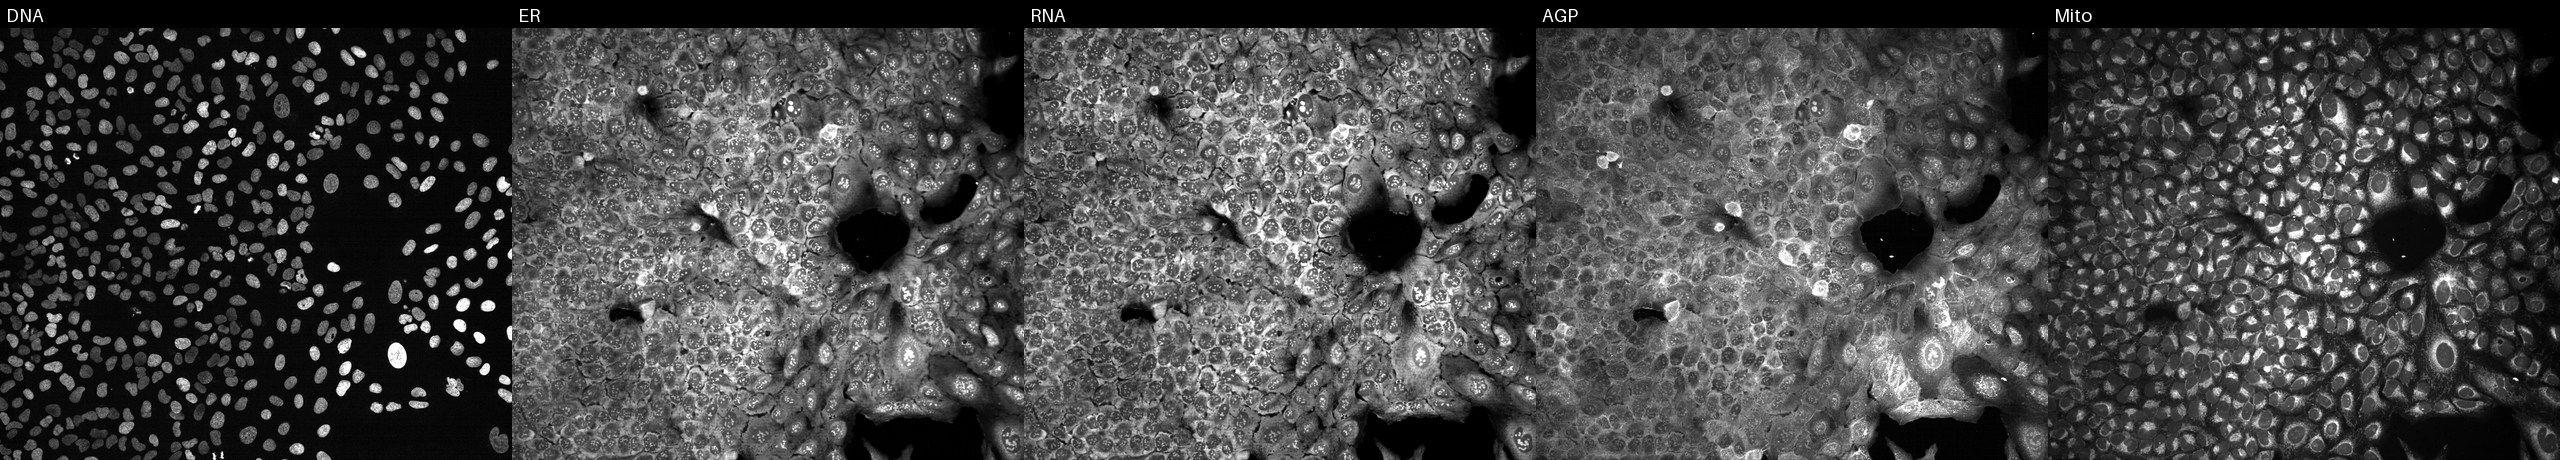
Five-channel Cell Painting image of U2OS cells with a non-targeting CRISPR guide (negative control) (JUMP id JCP2022_800002). Panels show, left to right, DNA (nuclei); ER (endoplasmic reticulum); RNA (nucleoli and cytoplasmic RNA); AGP (actin cytoskeleton, Golgi, and plasma membrane); Mito (mitochondria).